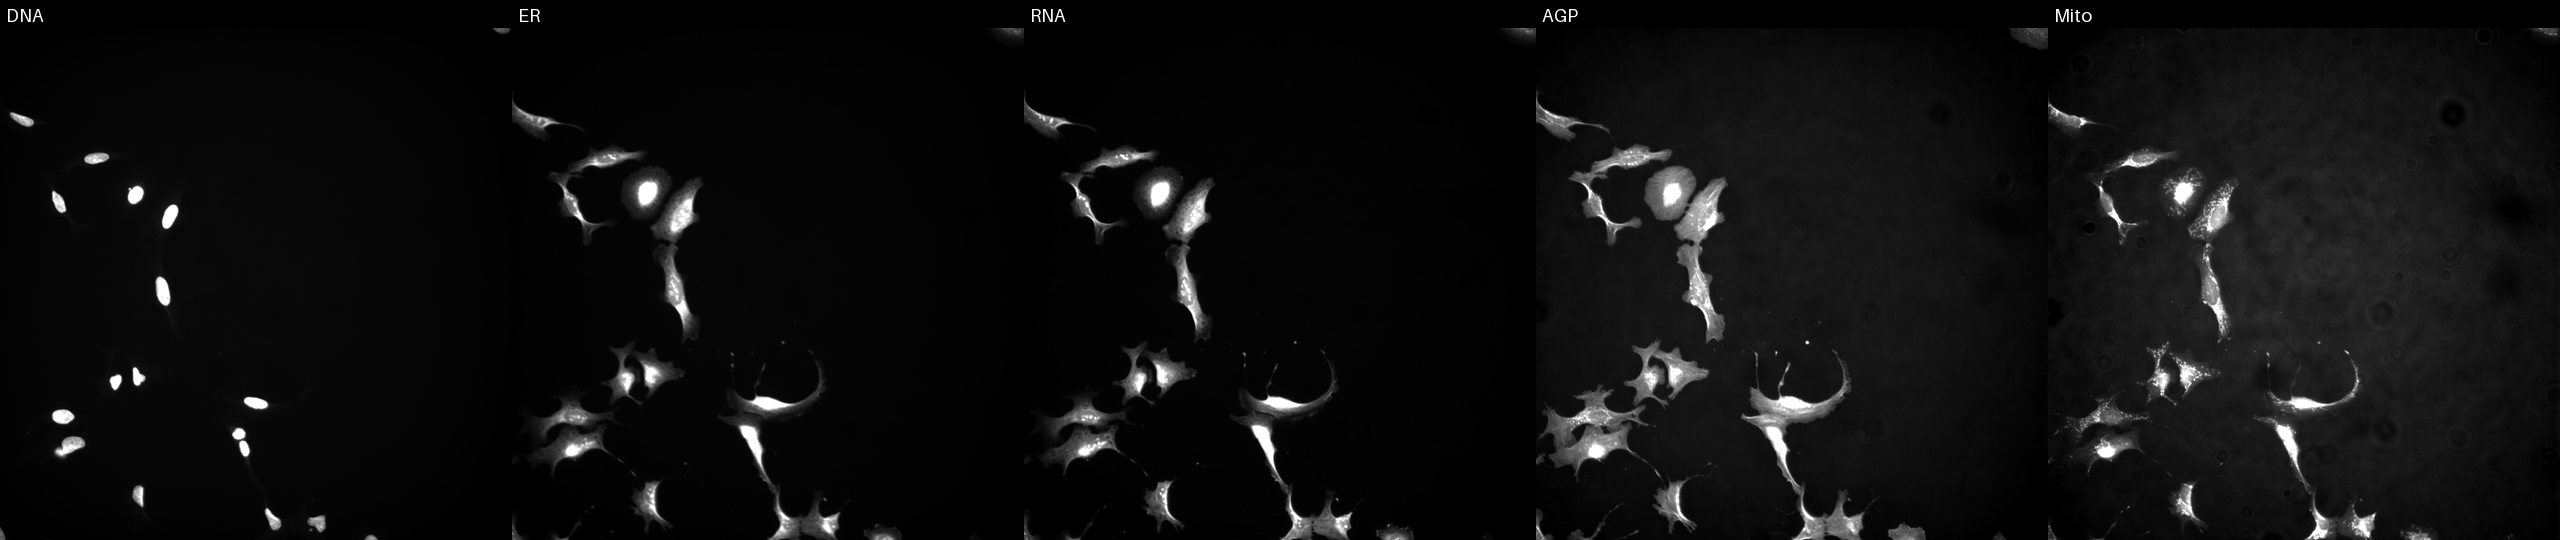
The five panels, left to right, show Hoechst 33342, concanavalin A, SYTO 14, phalloidin and WGA, MitoTracker. U2OS osteosarcoma cells transduced with an ORF construct for EPHB4 (JUMP id JCP2022_913659). Cell Painting assay, JUMP-CP dataset.